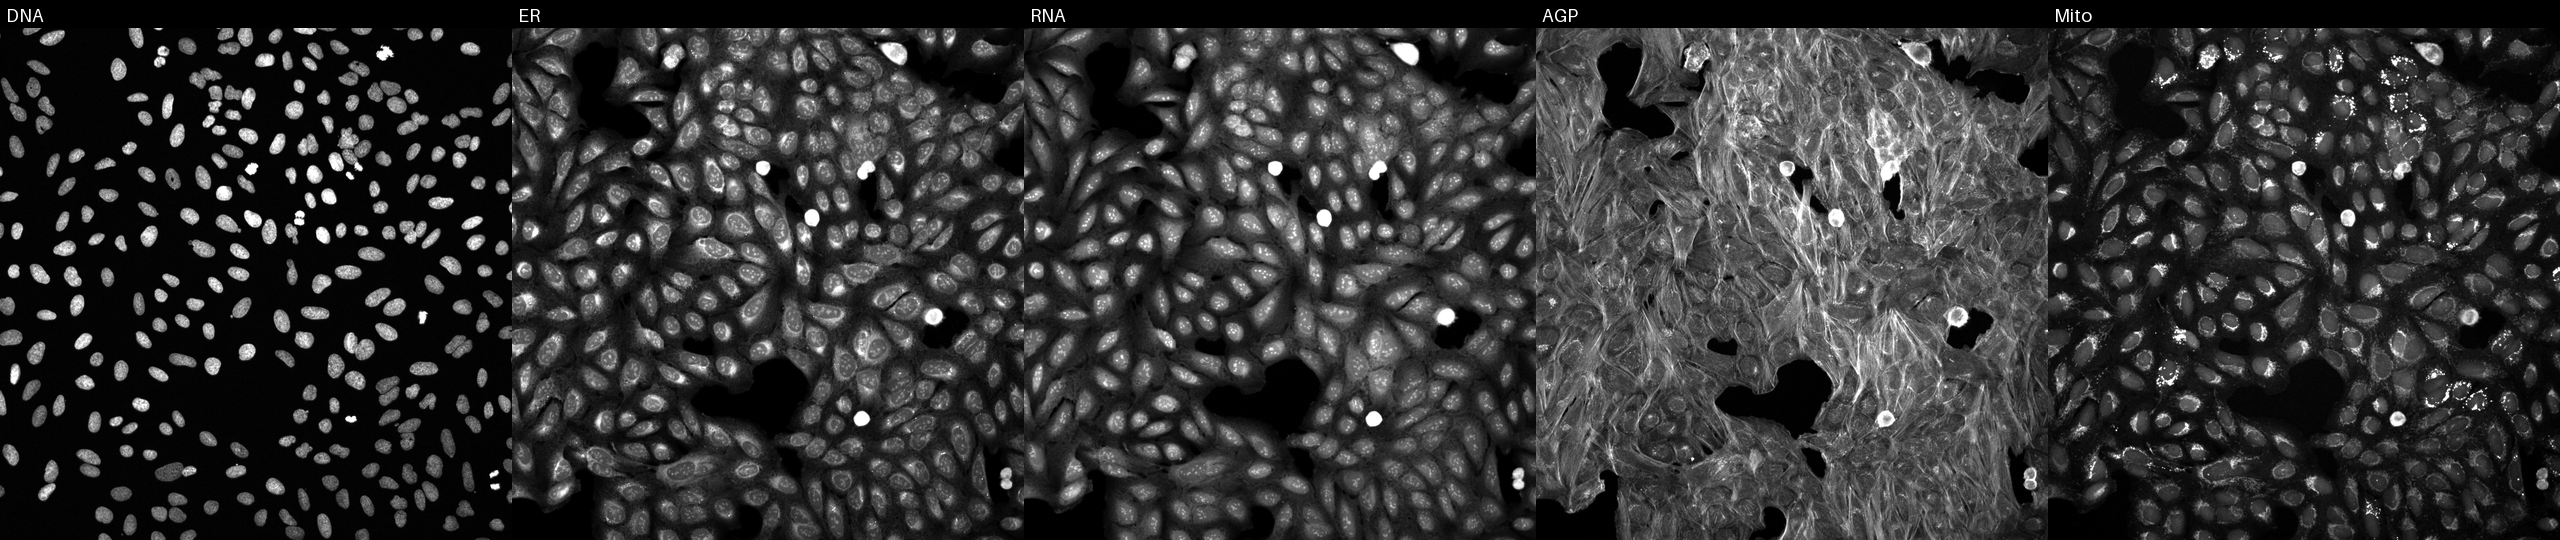
This image strip shows the five Cell Painting channels for a single field of U2OS cells perturbed with a small-molecule compound (InChIKey ZESFDAKNYJQYKO-UHFFFAOYSA-N) [SMILES: N#Cc1ccc(-c2ccc(S(=O)(=O)N=c3cccc(N)[nH]3)cc2)cc1]. Panels show, left to right, DNA (nuclei); ER (endoplasmic reticulum); RNA (nucleoli and cytoplasmic RNA); AGP (actin cytoskeleton, Golgi, and plasma membrane); Mito (mitochondria).